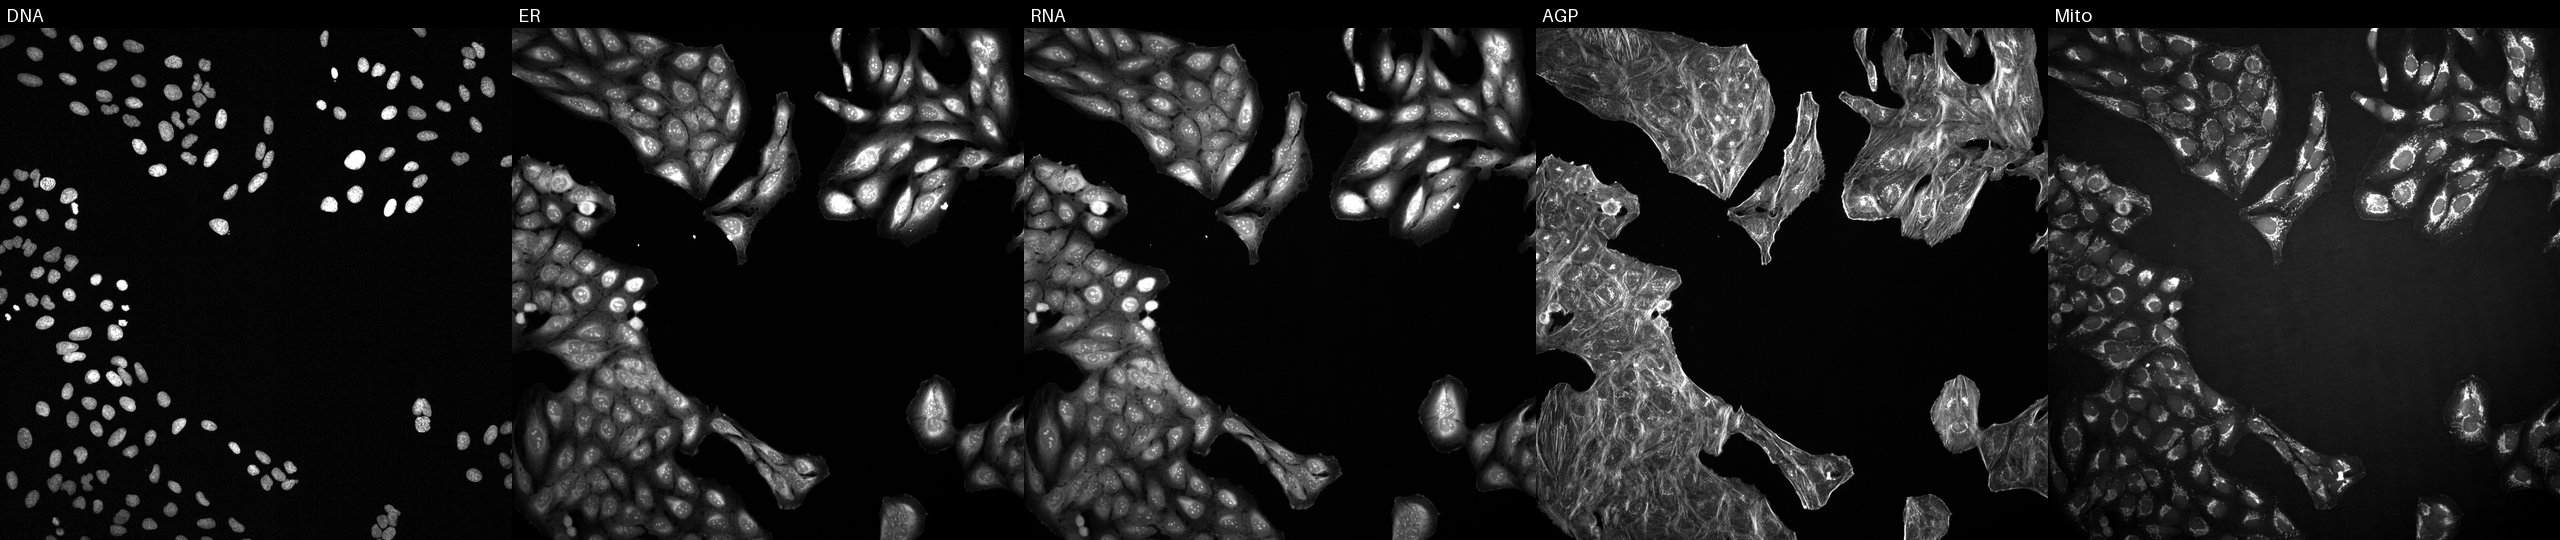
JUMP Cell Painting — COMPOUND plate. U2OS cells exposed to a small-molecule compound (InChIKey RTBGHWYLLYTHJO-UHFFFAOYSA-N) [SMILES: Cc1ccc(OCCSc2n[nH]c(=NC(=O)Nc3ccccc3F)s2)cc1] (JUMP id JCP2022_080554). Panels show, left to right, Hoechst 33342, concanavalin A, SYTO 14, phalloidin and WGA, MitoTracker.